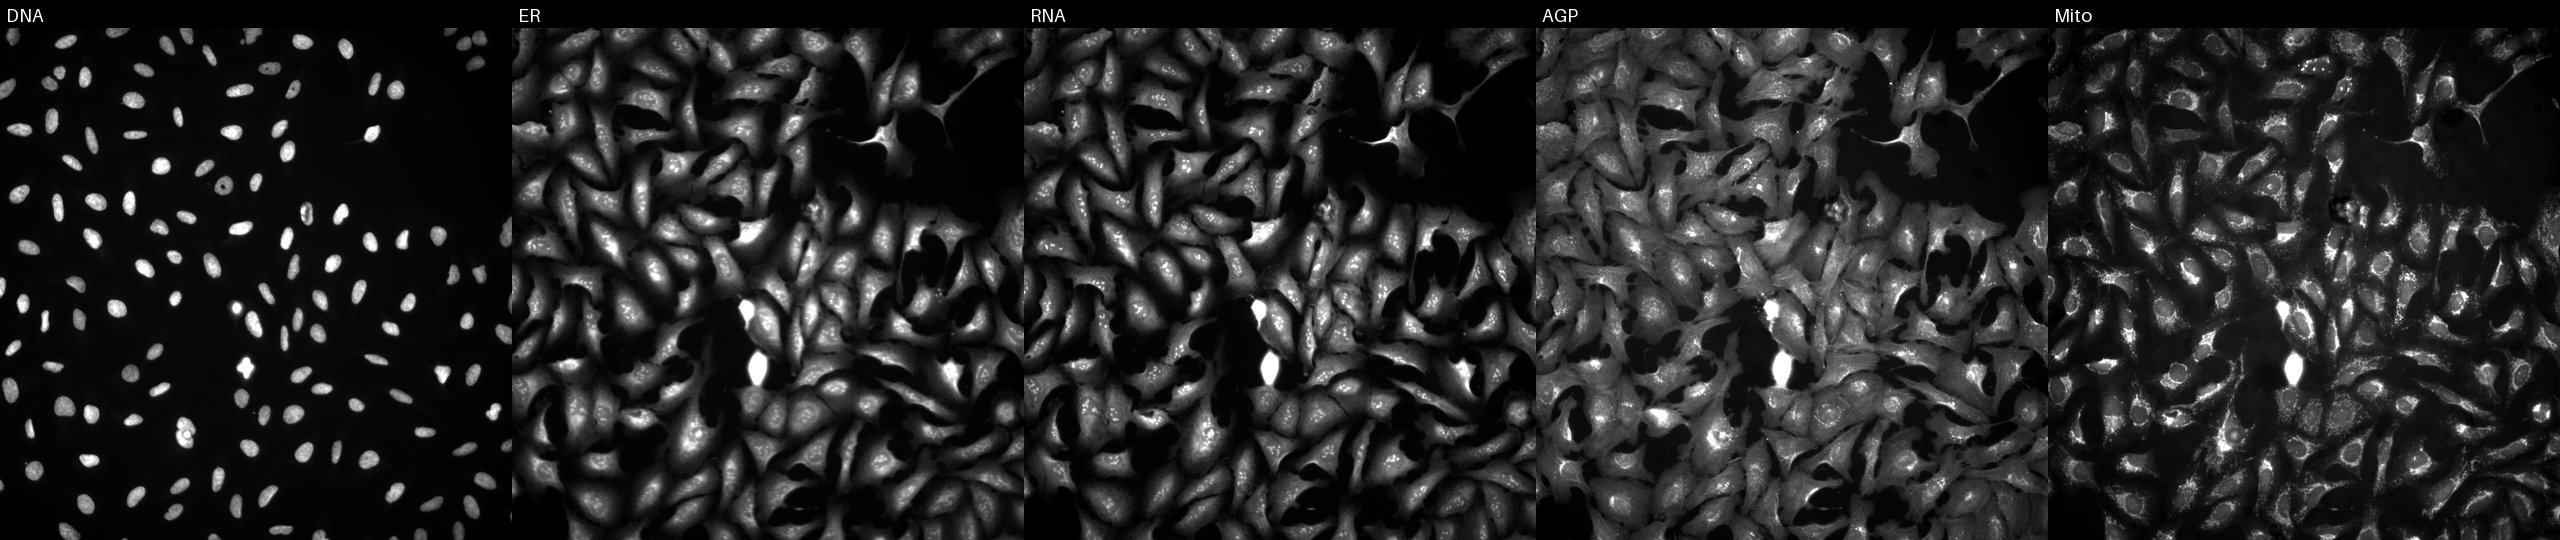
This image strip shows the five Cell Painting channels for a single field of U2OS cells transduced with an ORF construct for IL32 (JUMP id JCP2022_910586). From left to right: DNA, ER, RNA, AGP, and Mito.